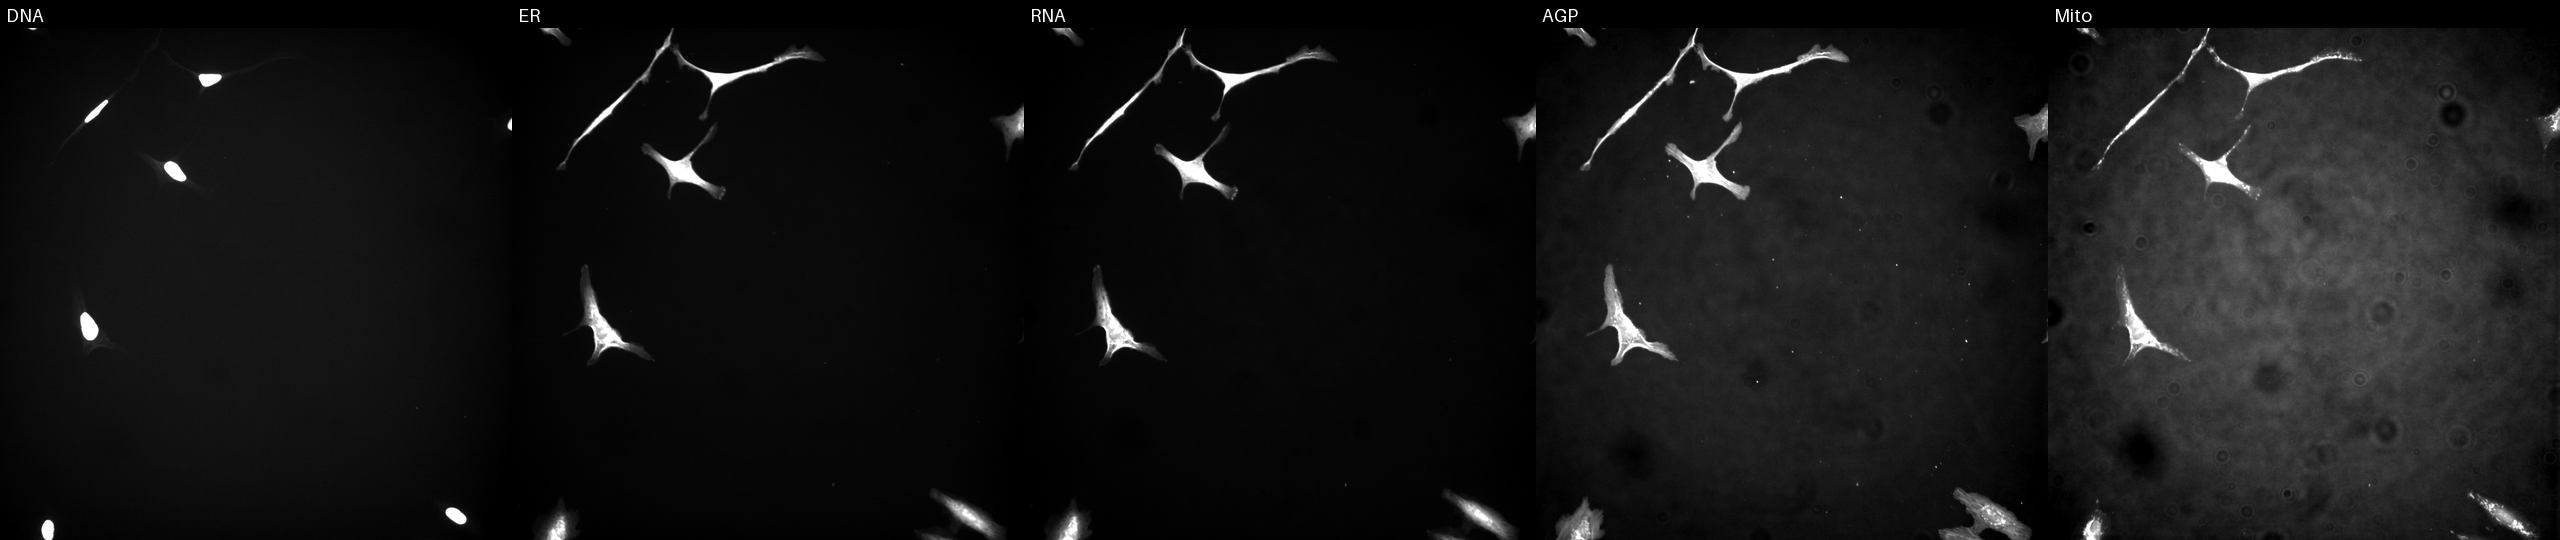
Panels show, left to right, DNA (nuclei); ER (endoplasmic reticulum); RNA (nucleoli and cytoplasmic RNA); AGP (actin cytoskeleton, Golgi, and plasma membrane); Mito (mitochondria). U2OS osteosarcoma cells overexpressing BAIAP2 via ORF transduction. Cell Painting assay, JUMP-CP dataset.